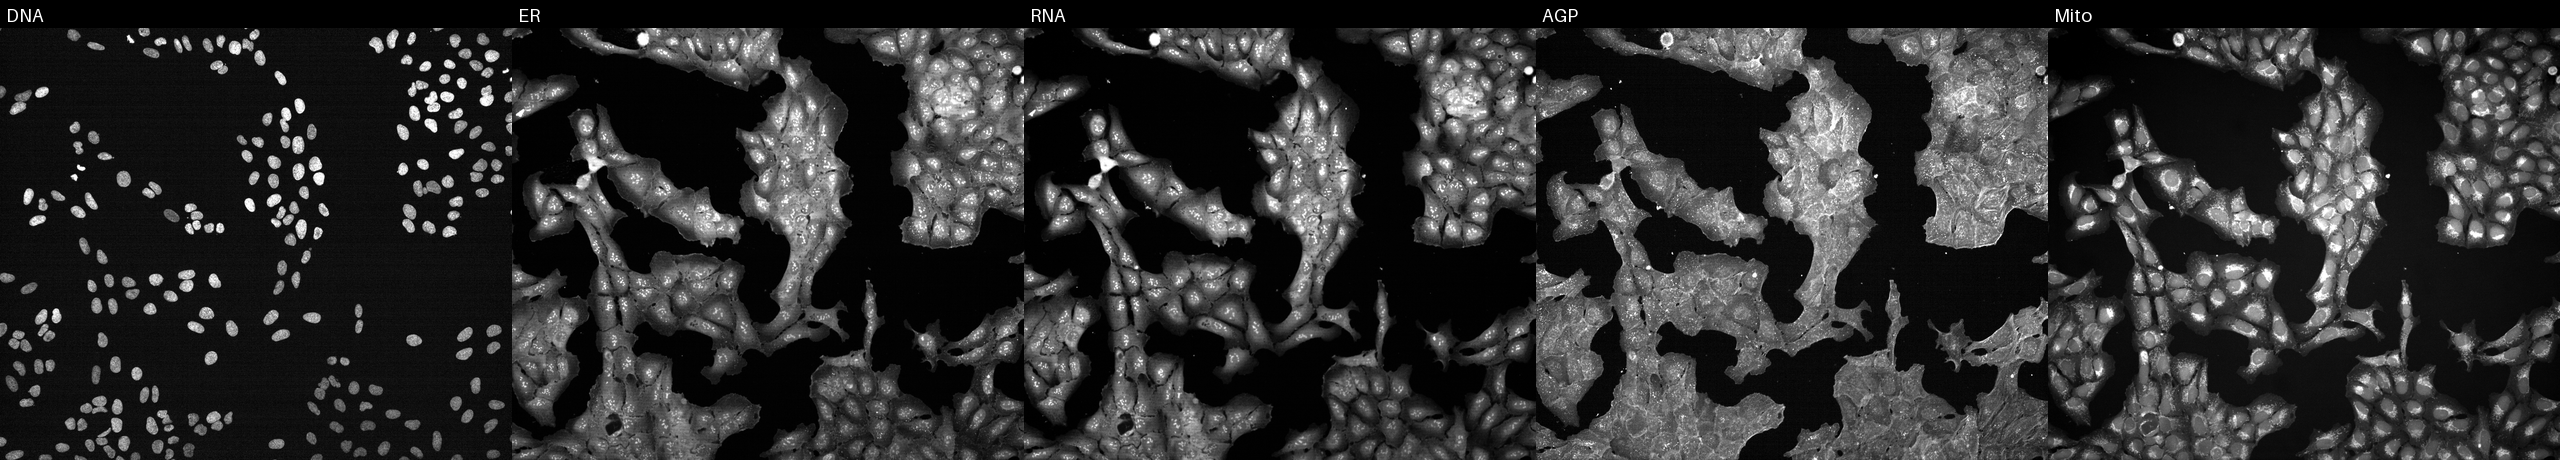
JUMP Cell Painting — TARGET2 plate. U2OS cells perturbed with a small-molecule compound (InChIKey VGZSUPCWNCWDAN-UHFFFAOYSA-N) [SMILES: CC(=O)c1ccc(S(=O)(=O)NC(=O)NC2CCCCC2)cc1] (JUMP id JCP2022_093901). From left to right: Hoechst 33342, concanavalin A, SYTO 14, phalloidin and WGA, MitoTracker.